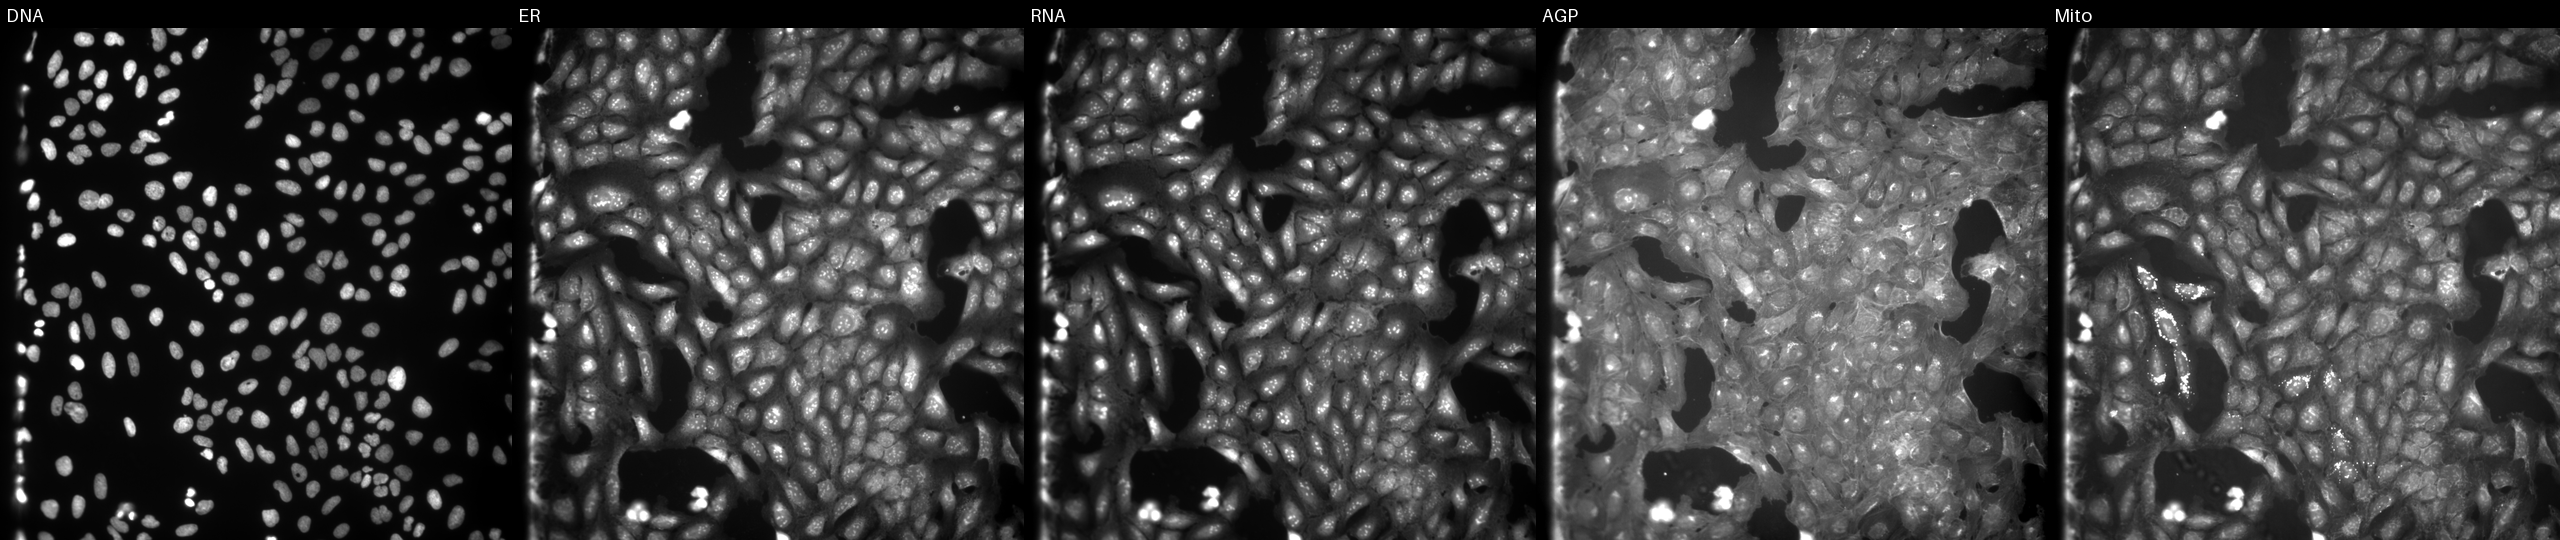
This image strip shows the five Cell Painting channels for a single field of U2OS cells treated with TC-S-7004 (positive-control compound). The five panels, left to right, show Hoechst 33342, concanavalin A, SYTO 14, phalloidin and WGA, MitoTracker. Source 9, plate GR00003382, well X01.